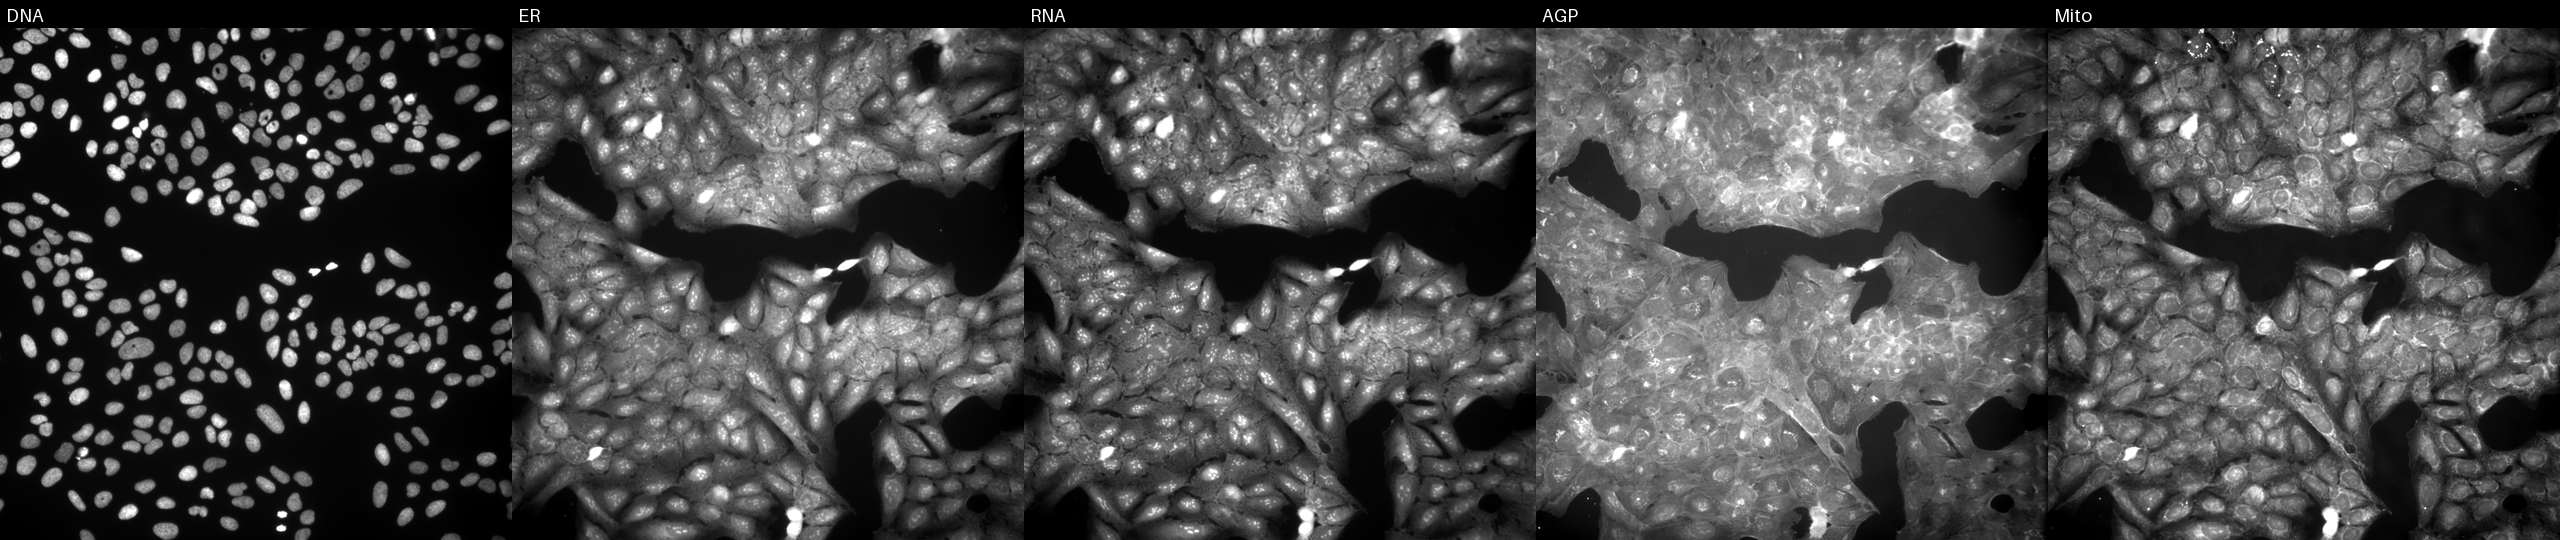
Channels (left→right): DNA (nuclei); ER (endoplasmic reticulum); RNA (nucleoli and cytoplasmic RNA); AGP (actin cytoskeleton, Golgi, and plasma membrane); Mito (mitochondria). U2OS osteosarcoma cells perturbed with a small-molecule compound (InChIKey HLMJJBGQNRQJLY-UHFFFAOYSA-N). Cell Painting assay, JUMP-CP dataset.